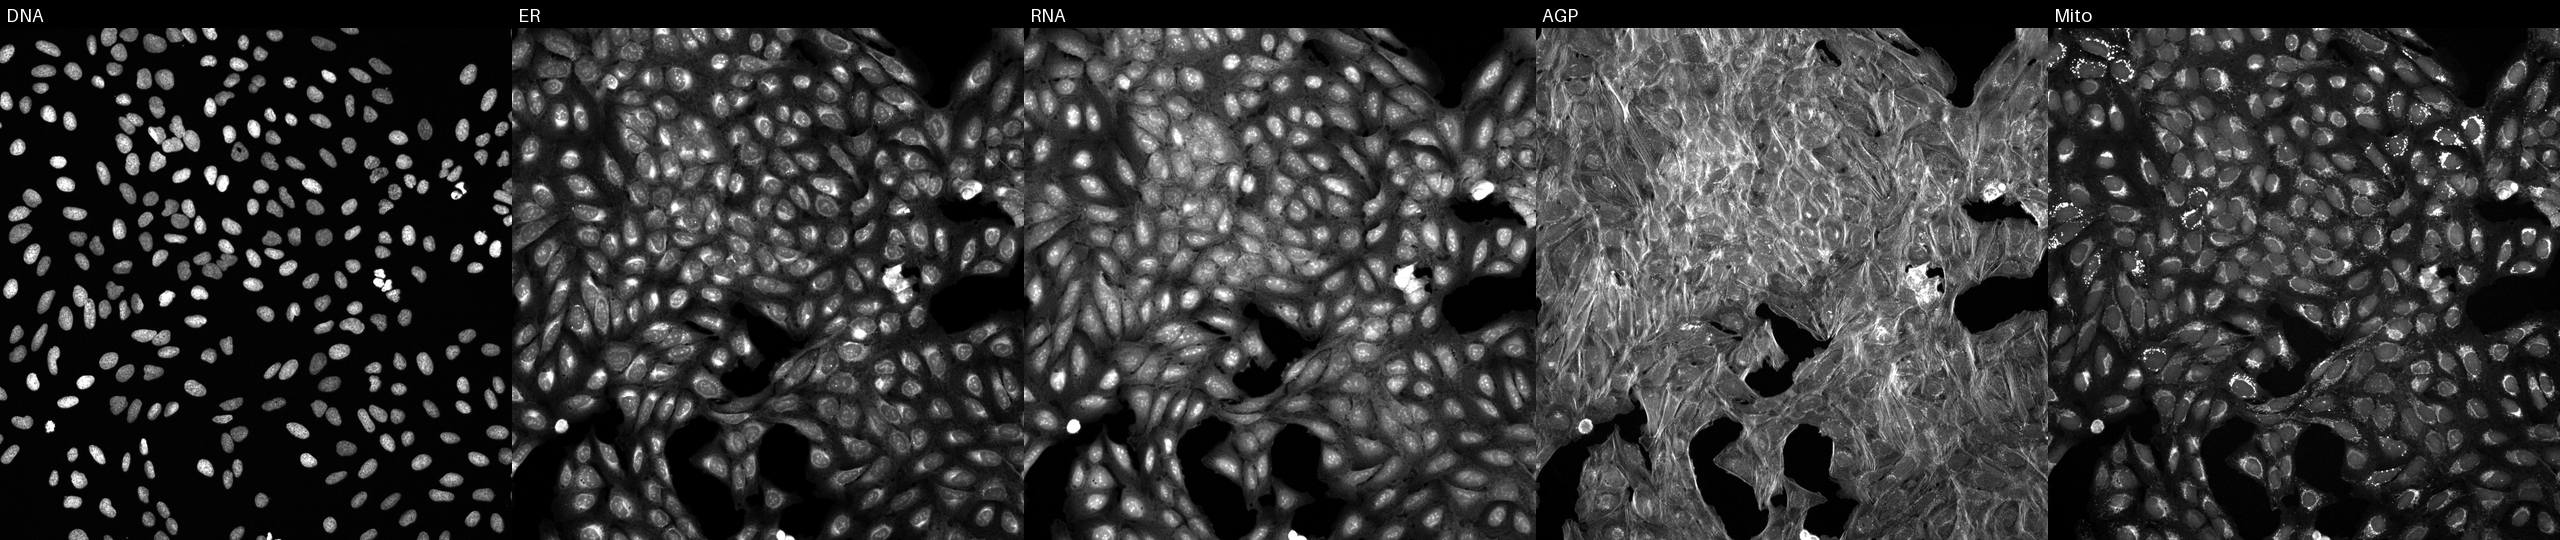
U2OS cells, Cell Painting assay, exposed to a small-molecule compound (JUMP id JCP2022_083099). The five panels, left to right, show DNA (nuclei); ER (endoplasmic reticulum); RNA (nucleoli and cytoplasmic RNA); AGP (actin cytoskeleton, Golgi, and plasma membrane); Mito (mitochondria). Each panel is percentile-stretched 16-bit fluorescence.